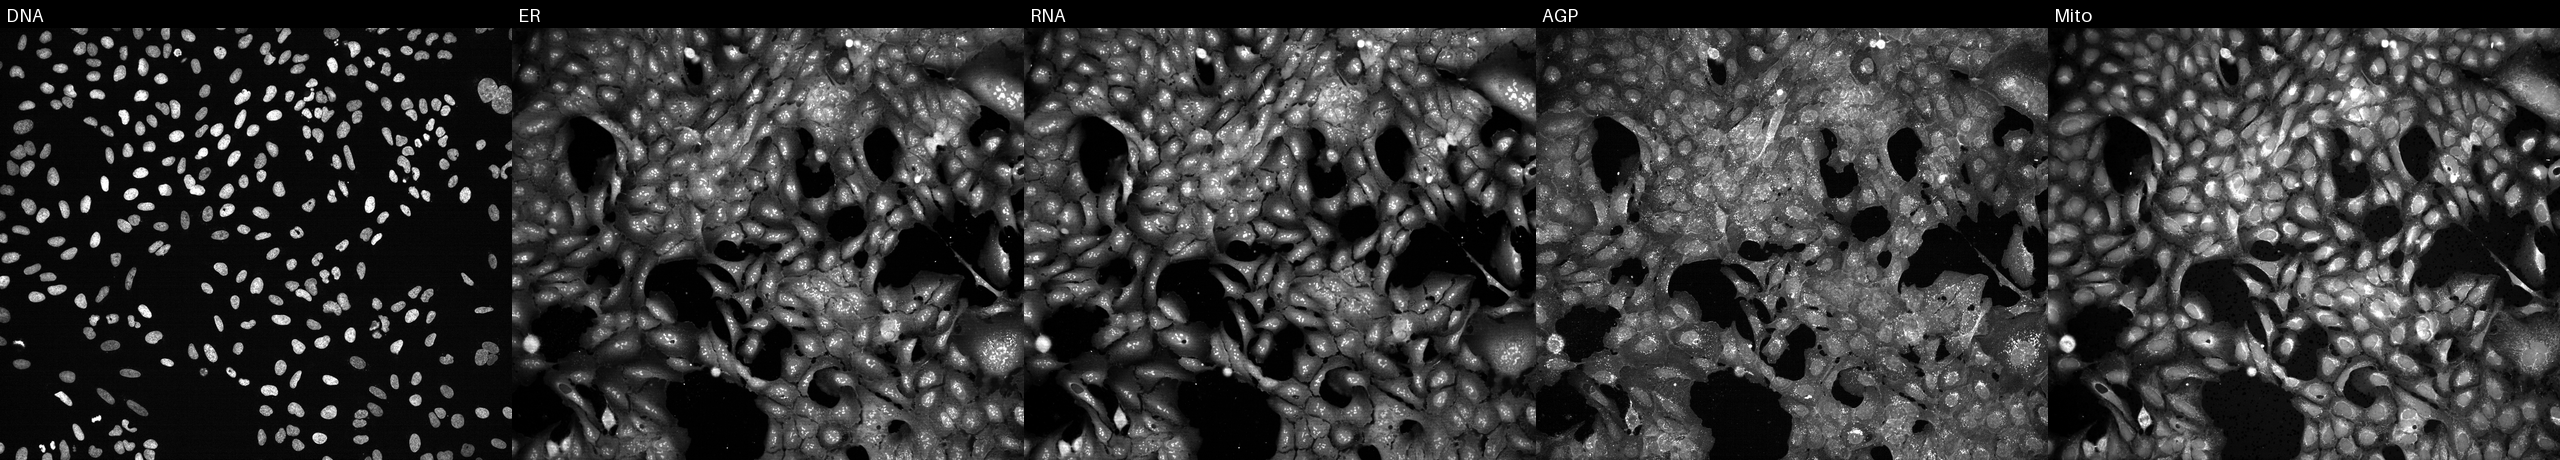
JUMP Cell Painting — CRISPR plate. U2OS cells following CRISPR knockout of TUBD1. The five panels, left to right, show Hoechst 33342, concanavalin A, SYTO 14, phalloidin and WGA, MitoTracker. Source 13, plate CP-CC9-R1-02, well F14.